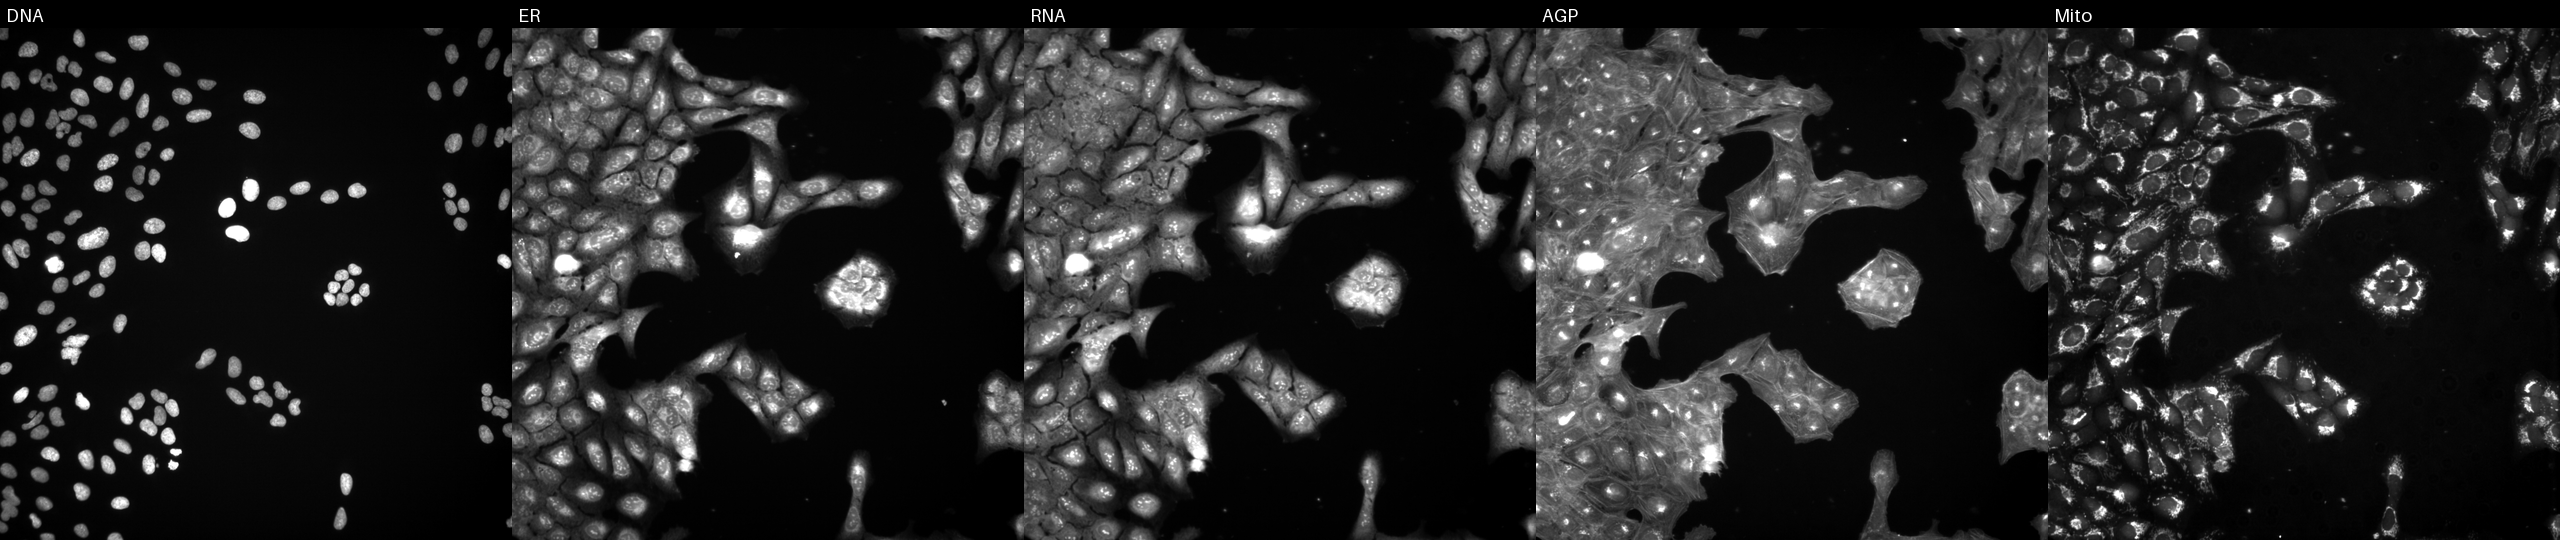
This image strip shows the five Cell Painting channels for a single field of U2OS cells perturbed with a small-molecule compound (InChIKey HLNUVJFYPBPCMF-UHFFFAOYSA-N). The five panels, left to right, show Hoechst 33342, concanavalin A, SYTO 14, phalloidin and WGA, MitoTracker. Source 3, plate BR5867a3, well J18.